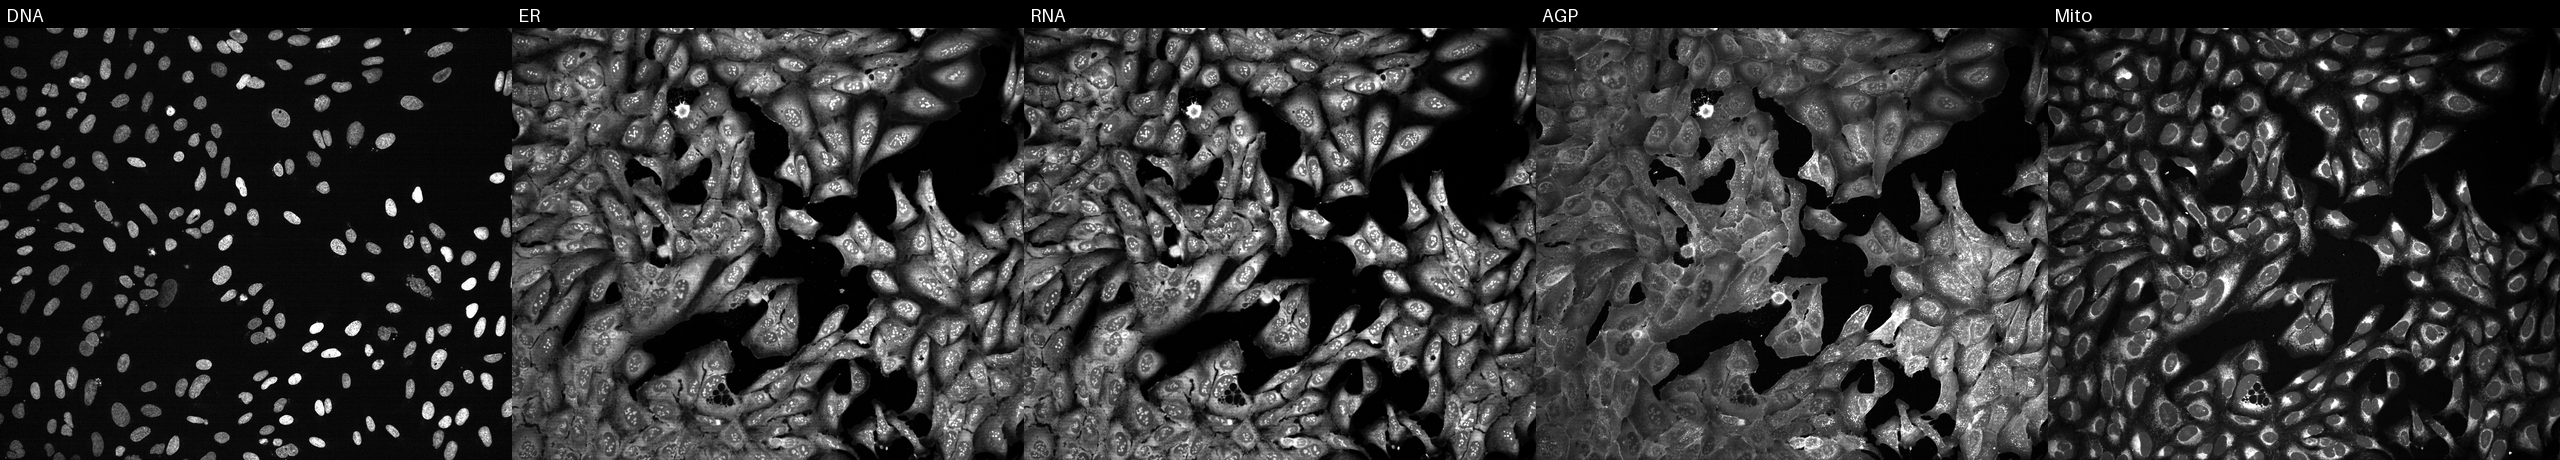
JUMP Cell Painting — CRISPR plate. U2OS cells with LGMN knocked out by CRISPR. Channels (left→right): Hoechst 33342, concanavalin A, SYTO 14, phalloidin and WGA, MitoTracker. Source 13, plate CP-CC9-R6-19, well F05.